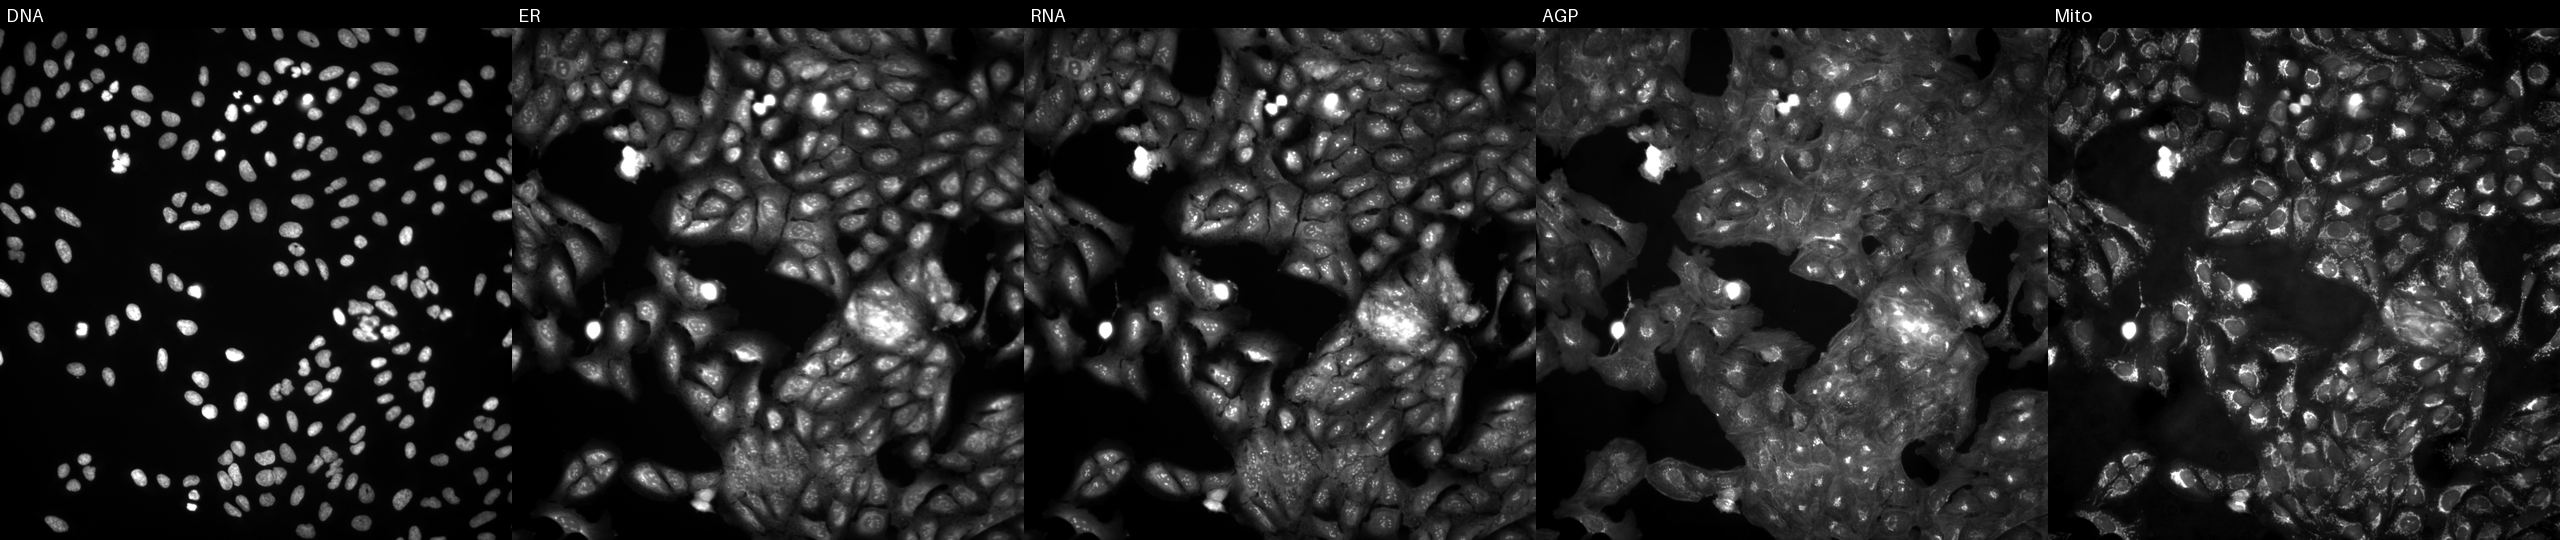
JUMP Cell Painting — ORF plate. U2OS cells untreated (empty-well control). Channels (left→right): Hoechst 33342, concanavalin A, SYTO 14, phalloidin and WGA, MitoTracker.